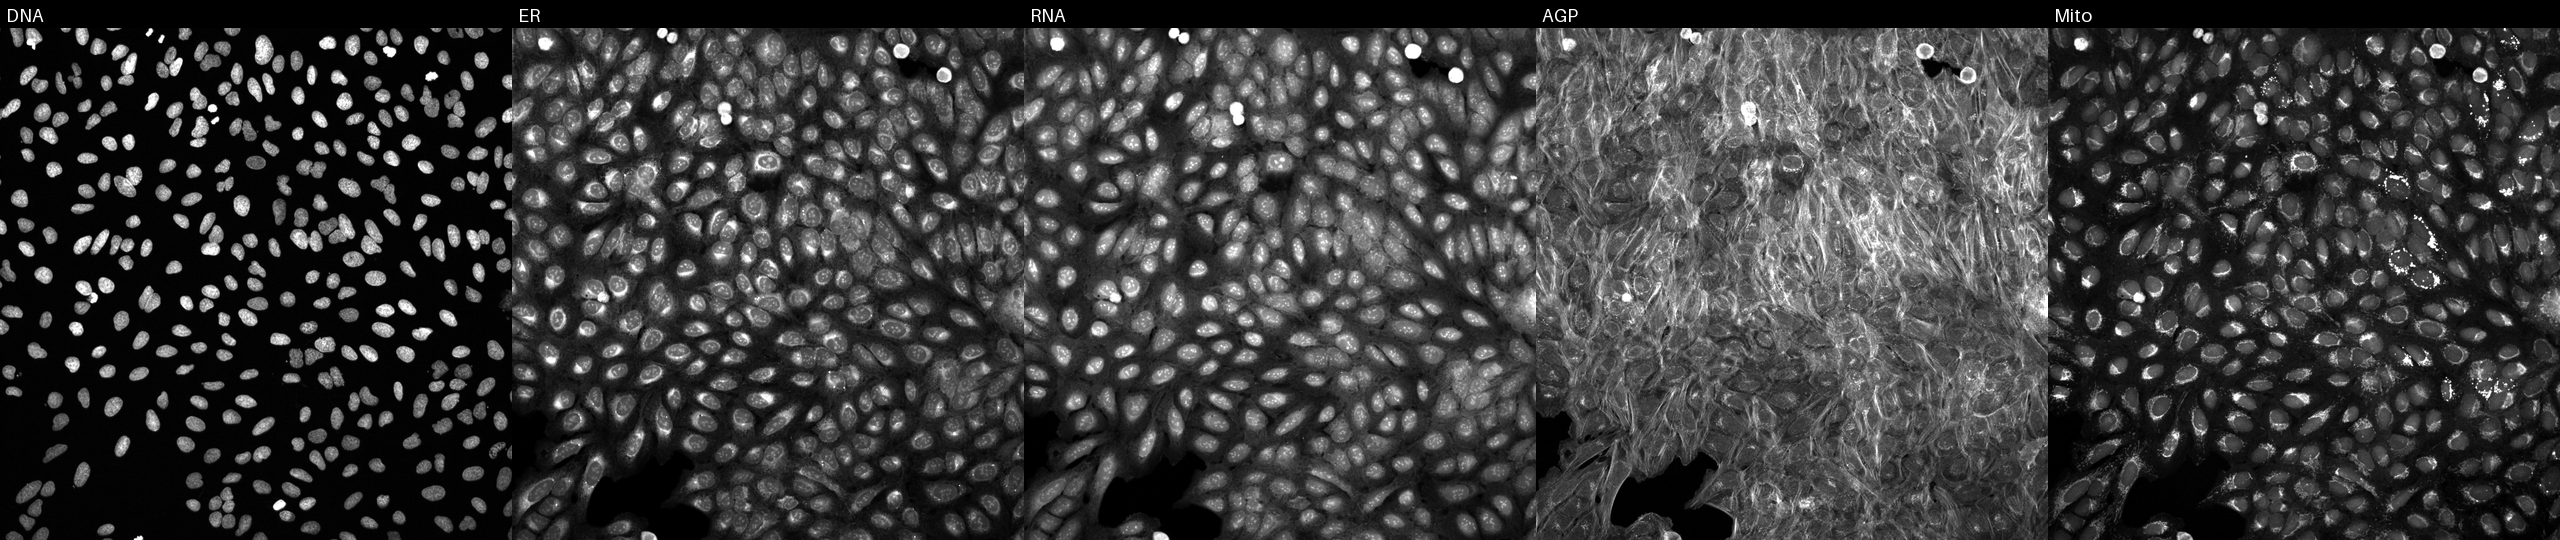
U2OS cells, Cell Painting assay, exposed to a small-molecule compound (InChIKey PDMUGYOXRHVNMO-UHFFFAOYSA-N). Panels show, left to right, DNA, ER, RNA, AGP, and Mito. Each panel is percentile-stretched 16-bit fluorescence. Source 6, plate 110000294901, well L08.